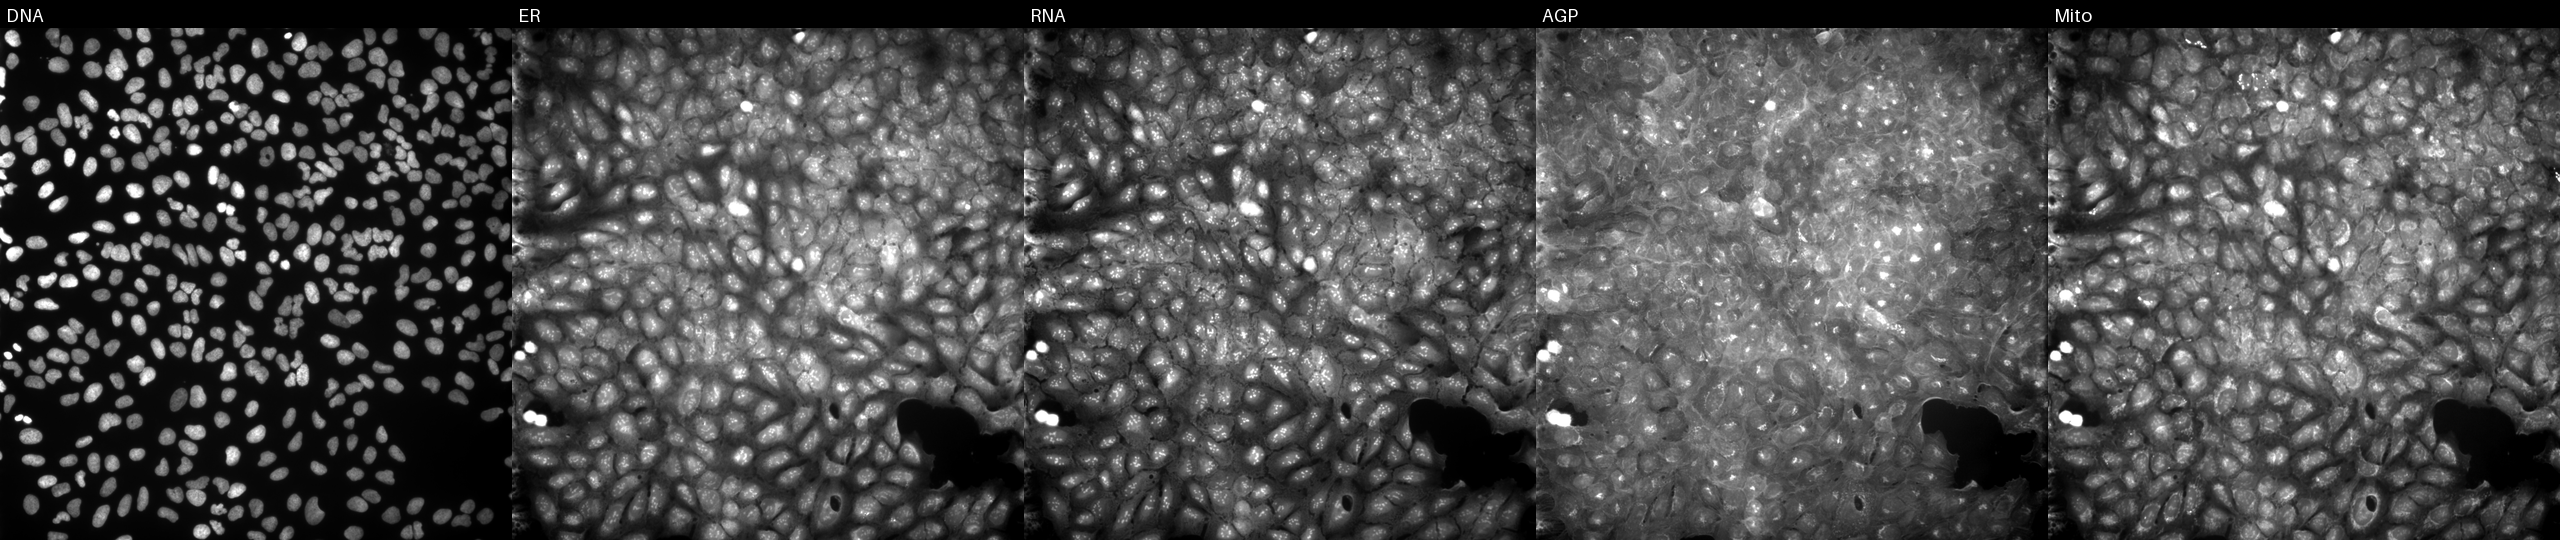
This image strip shows the five Cell Painting channels for a single field of U2OS cells perturbed with a small-molecule compound (InChIKey HCFFDRZPGDPZMN-UHFFFAOYSA-N) (JUMP id JCP2022_029273). Channels (left→right): DNA (nuclei); ER (endoplasmic reticulum); RNA (nucleoli and cytoplasmic RNA); AGP (actin cytoskeleton, Golgi, and plasma membrane); Mito (mitochondria). Source 9, plate GR00003381, well K20.